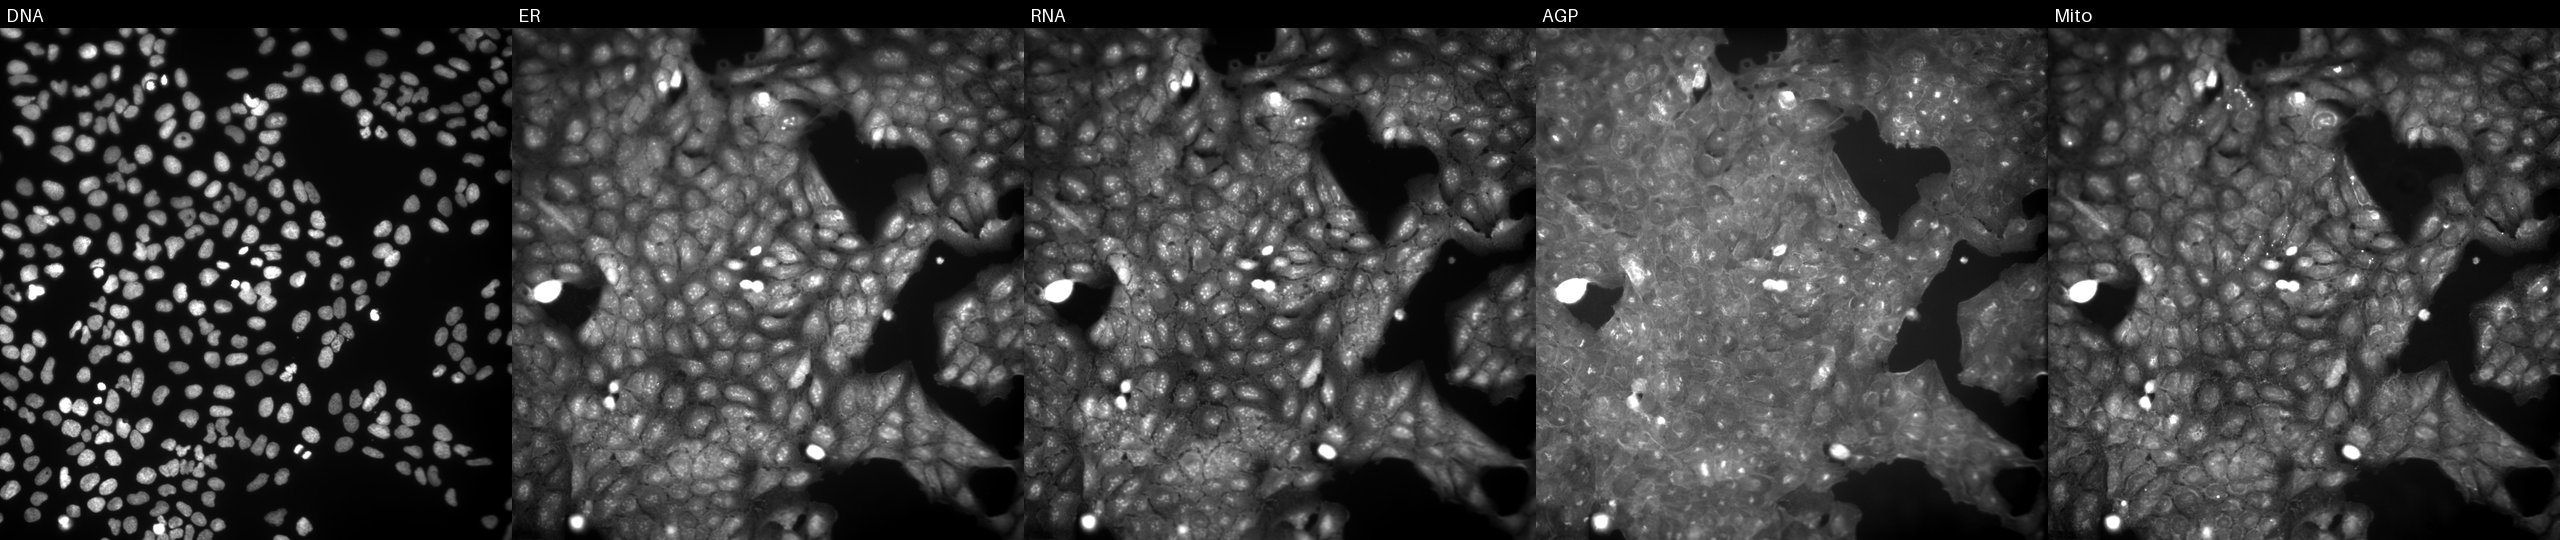
Five-channel Cell Painting image of U2OS cells exposed to a small-molecule compound. Panels show, left to right, Hoechst 33342, concanavalin A, SYTO 14, phalloidin and WGA, MitoTracker.